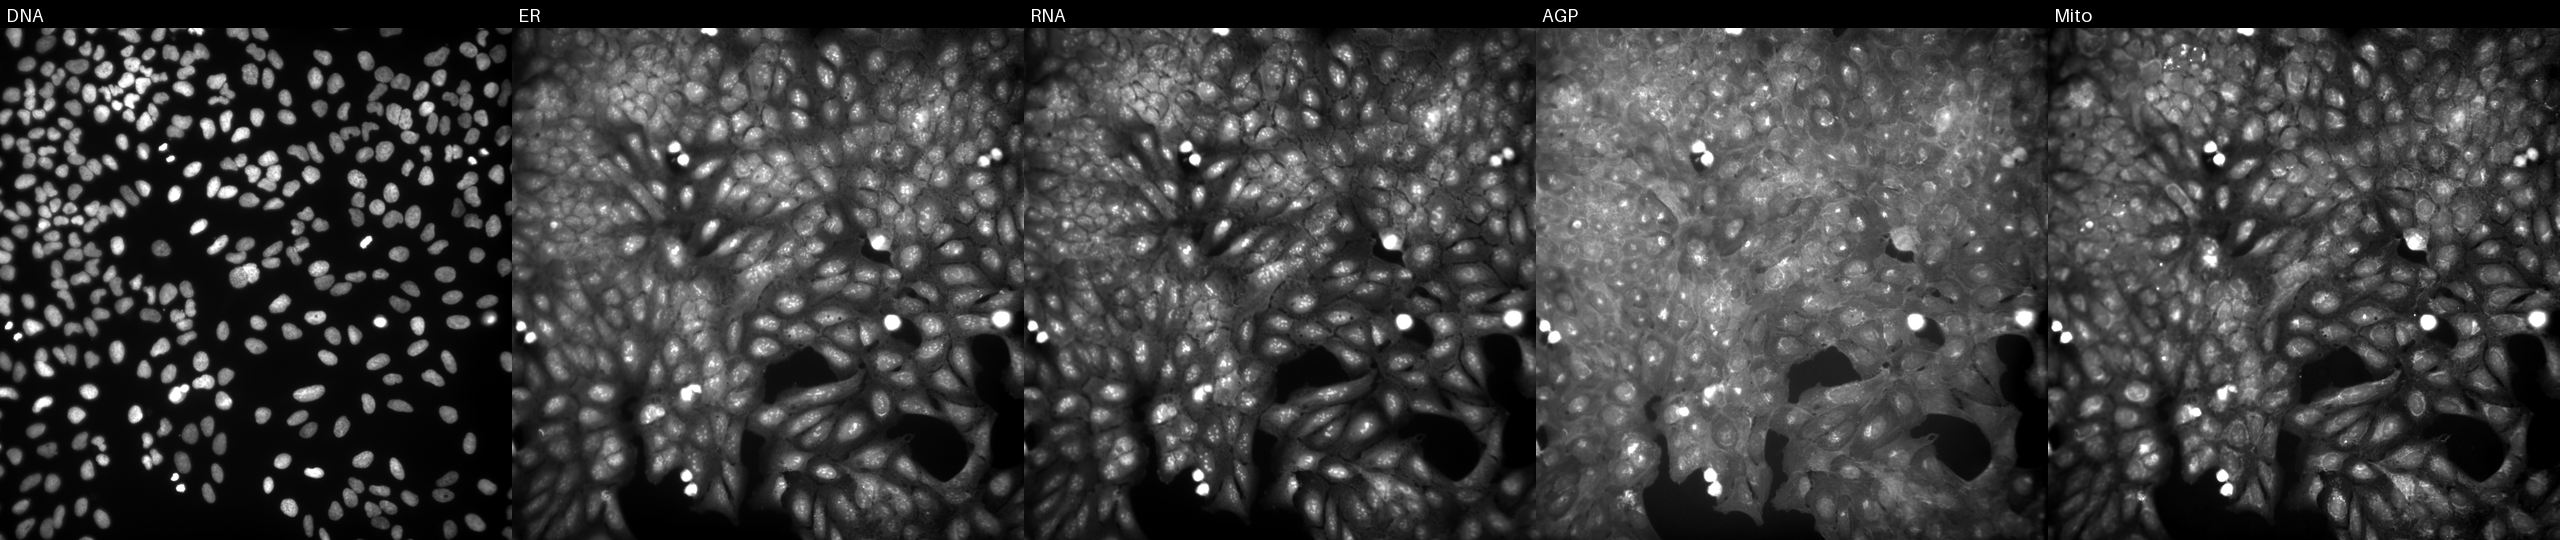
High-content fluorescence microscopy (Cell Painting). Cell line: U2OS. Perturbation: perturbed with a small-molecule compound. The five panels, left to right, show Hoechst 33342, concanavalin A, SYTO 14, phalloidin and WGA, MitoTracker.